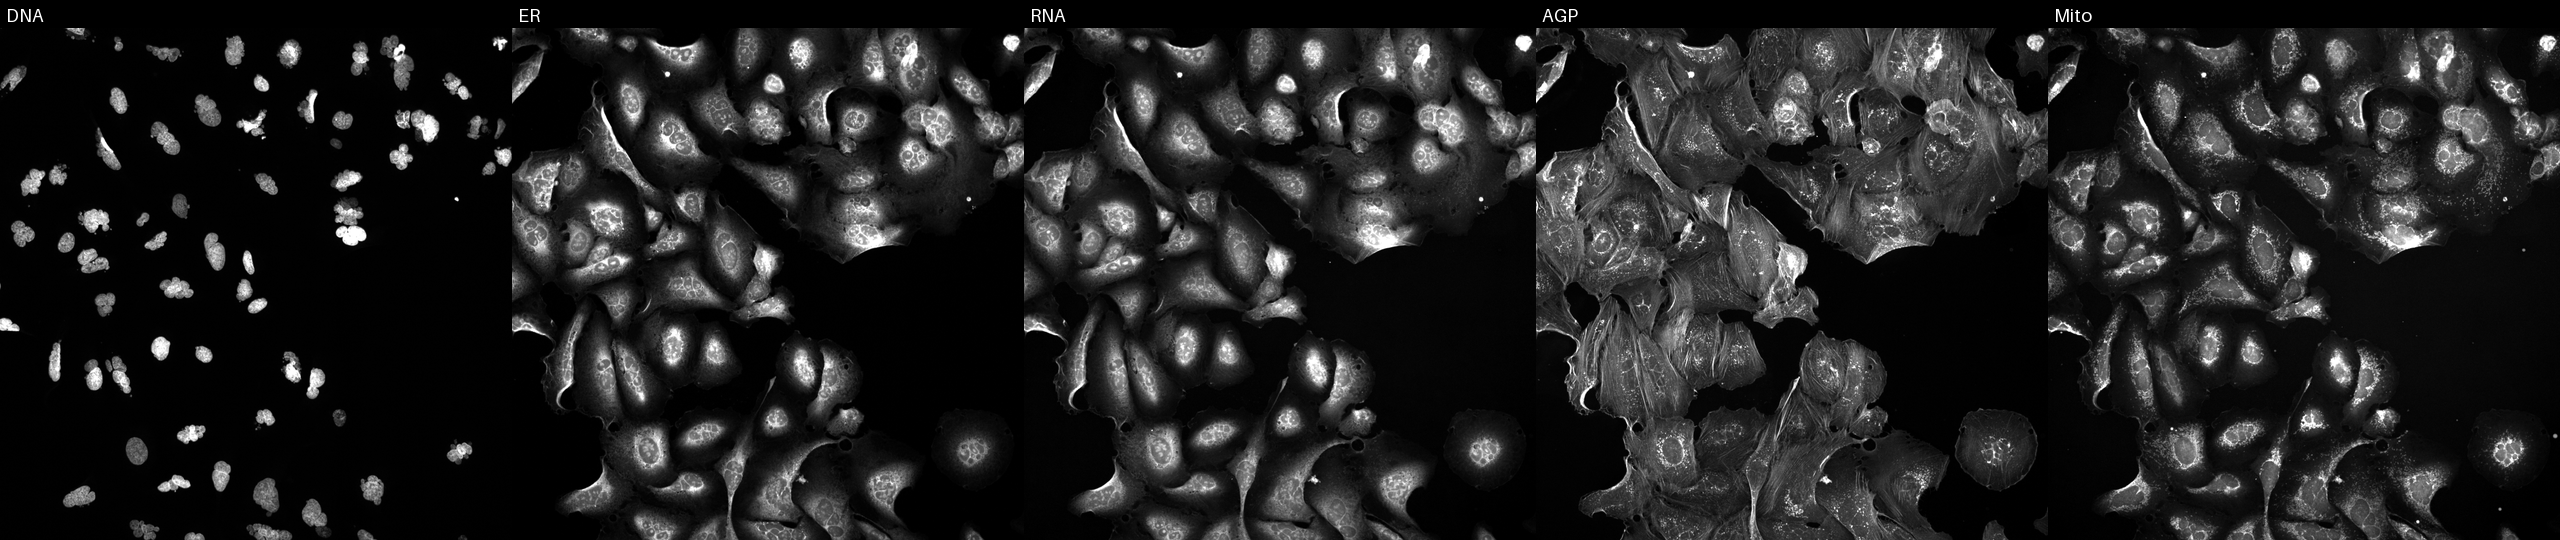
From left to right: DNA, ER, RNA, AGP, and Mito. U2OS osteosarcoma cells treated with a small-molecule compound [SMILES: CCCOc1ccc2[nH]c(=NC(=O)OC)[nH]c2c1]. Cell Painting assay, JUMP-CP dataset.